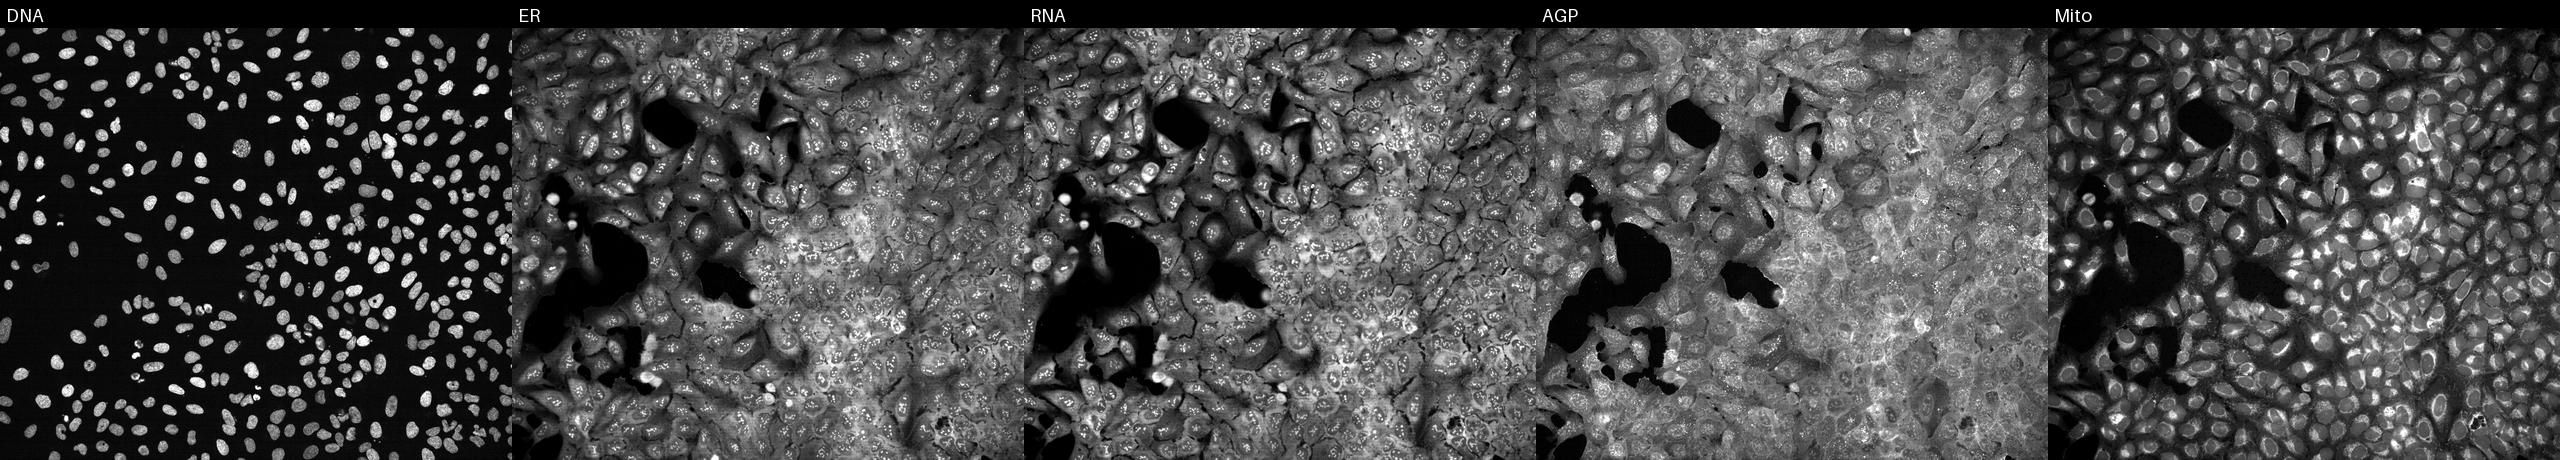
High-content fluorescence microscopy (Cell Painting). Cell line: U2OS. Perturbation: following CRISPR knockout of GCLC. Panels show, left to right, DNA (nuclei); ER (endoplasmic reticulum); RNA (nucleoli and cytoplasmic RNA); AGP (actin cytoskeleton, Golgi, and plasma membrane); Mito (mitochondria).